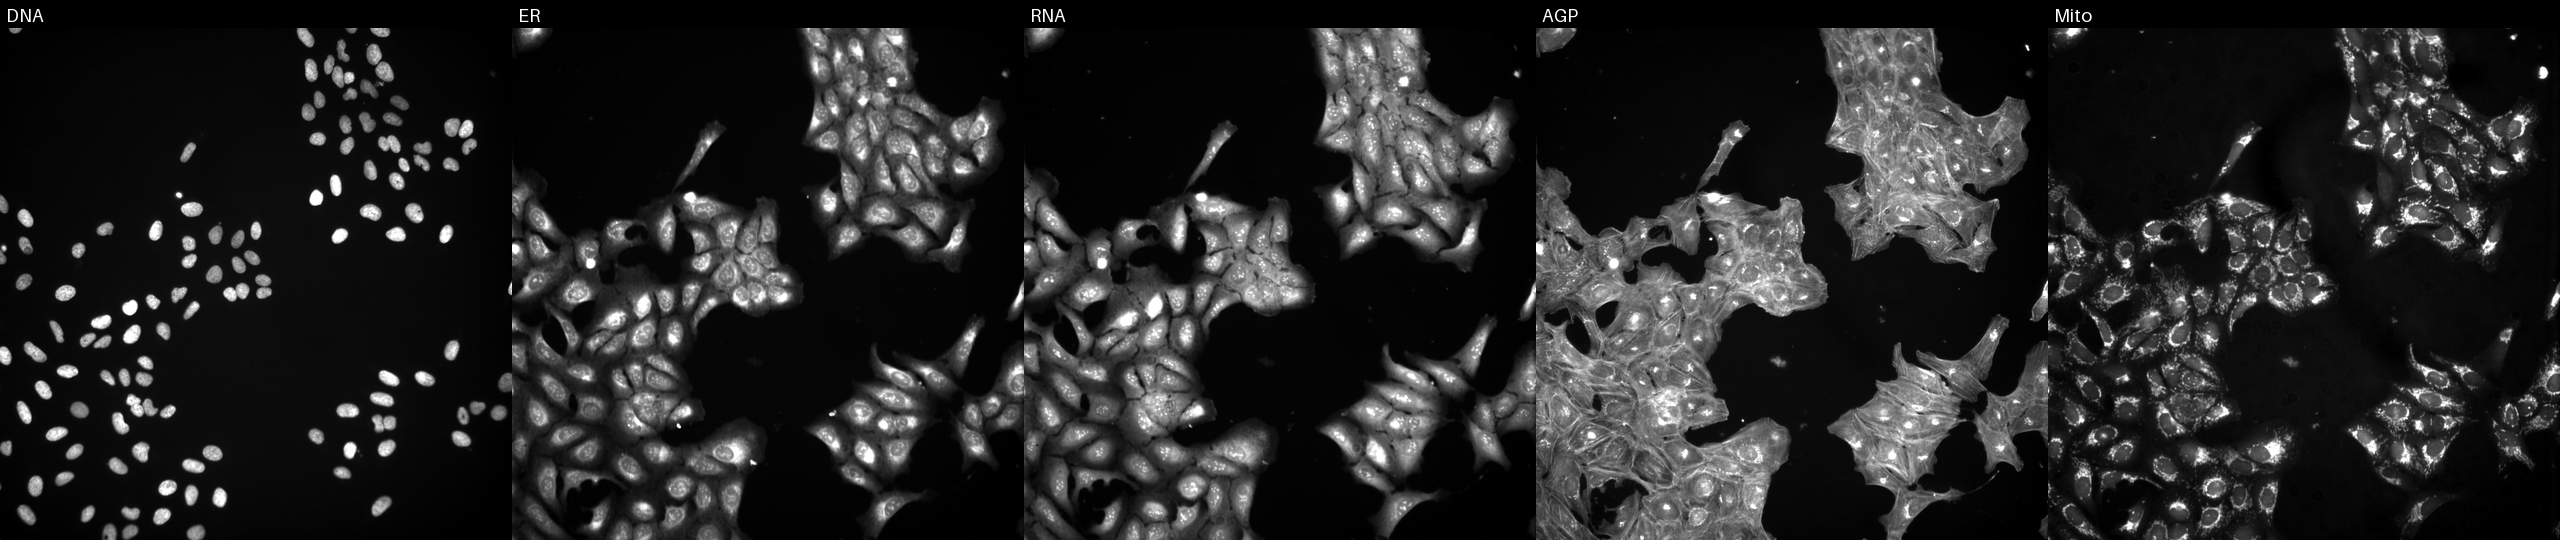
Channels (left→right): DNA (nuclei); ER (endoplasmic reticulum); RNA (nucleoli and cytoplasmic RNA); AGP (actin cytoskeleton, Golgi, and plasma membrane); Mito (mitochondria). U2OS osteosarcoma cells treated with a small-molecule compound. Cell Painting assay, JUMP-CP dataset.